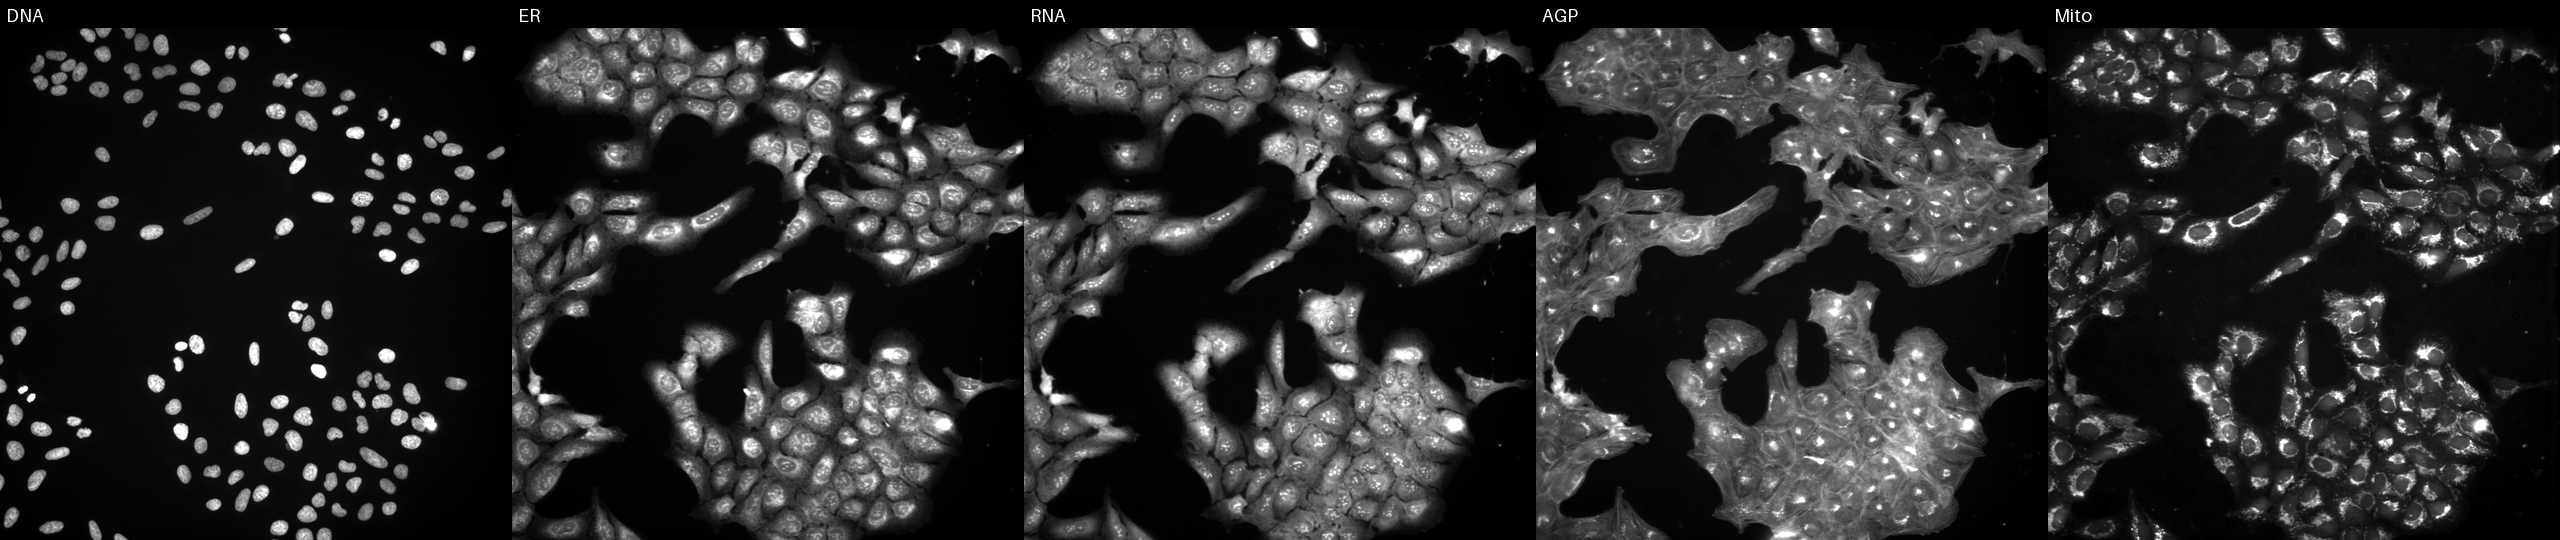
This image strip shows the five Cell Painting channels for a single field of U2OS cells perturbed with a small-molecule compound (InChIKey ALBKMJDFBZVHAK-UHFFFAOYSA-N) [SMILES: CCOC(=O)c1ncc2[nH]c3ccc(OCc4ccccc4)cc3c2c1COC] (JUMP id JCP2022_002118). Channels (left→right): DNA, ER, RNA, AGP, and Mito. Source 3, plate JCPQC052, well N16.